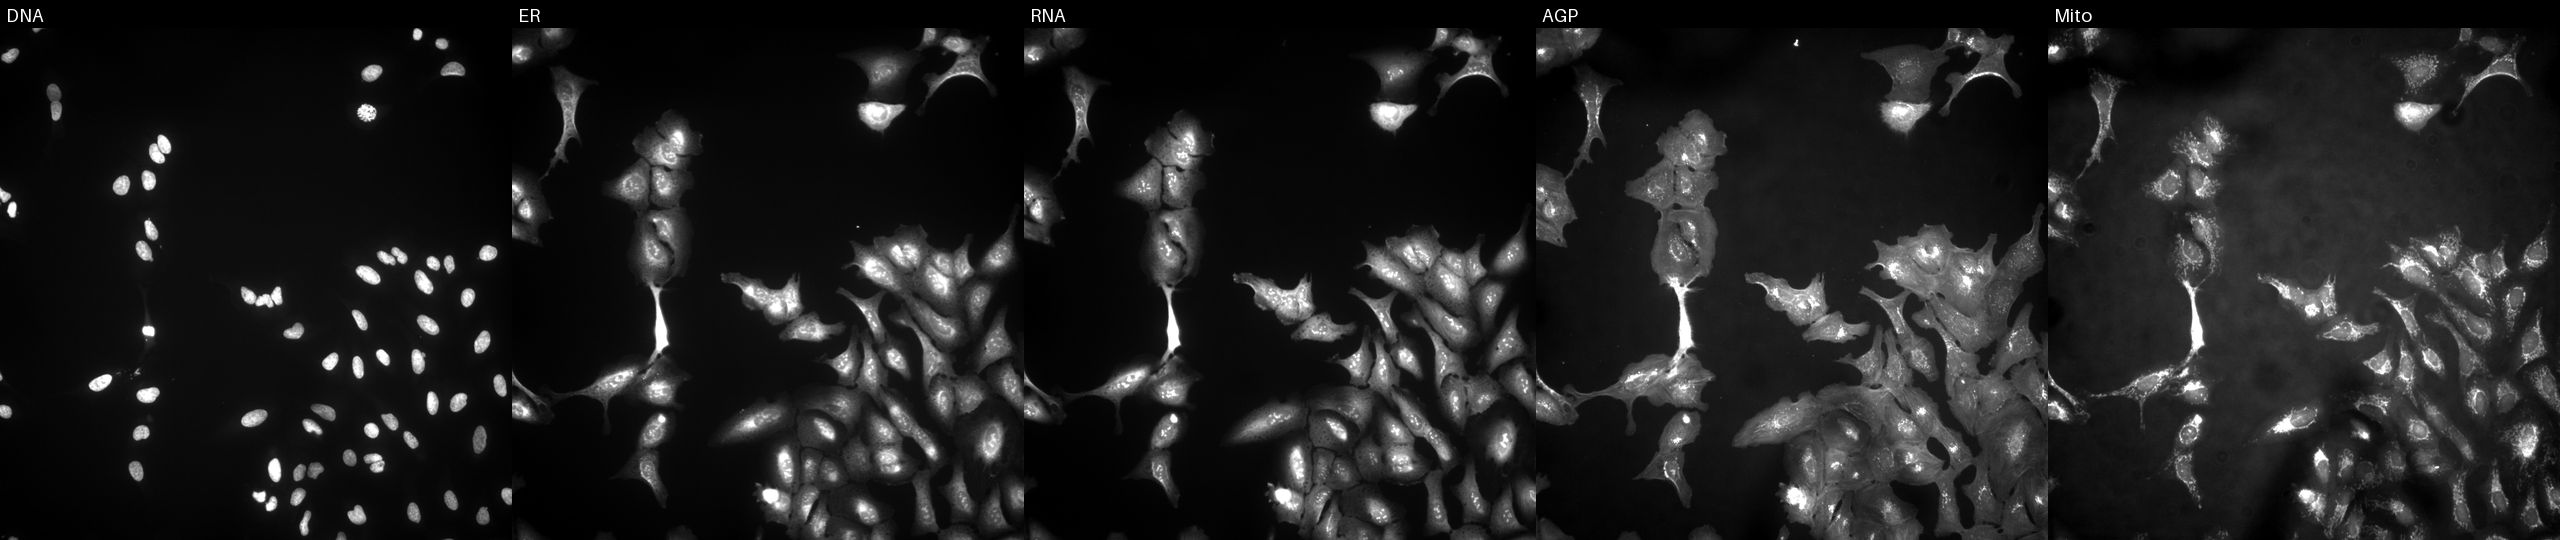
JUMP Cell Painting — ORF plate. U2OS cells with BEND5 overexpressed (ORF). Channels (left→right): Hoechst 33342, concanavalin A, SYTO 14, phalloidin and WGA, MitoTracker.